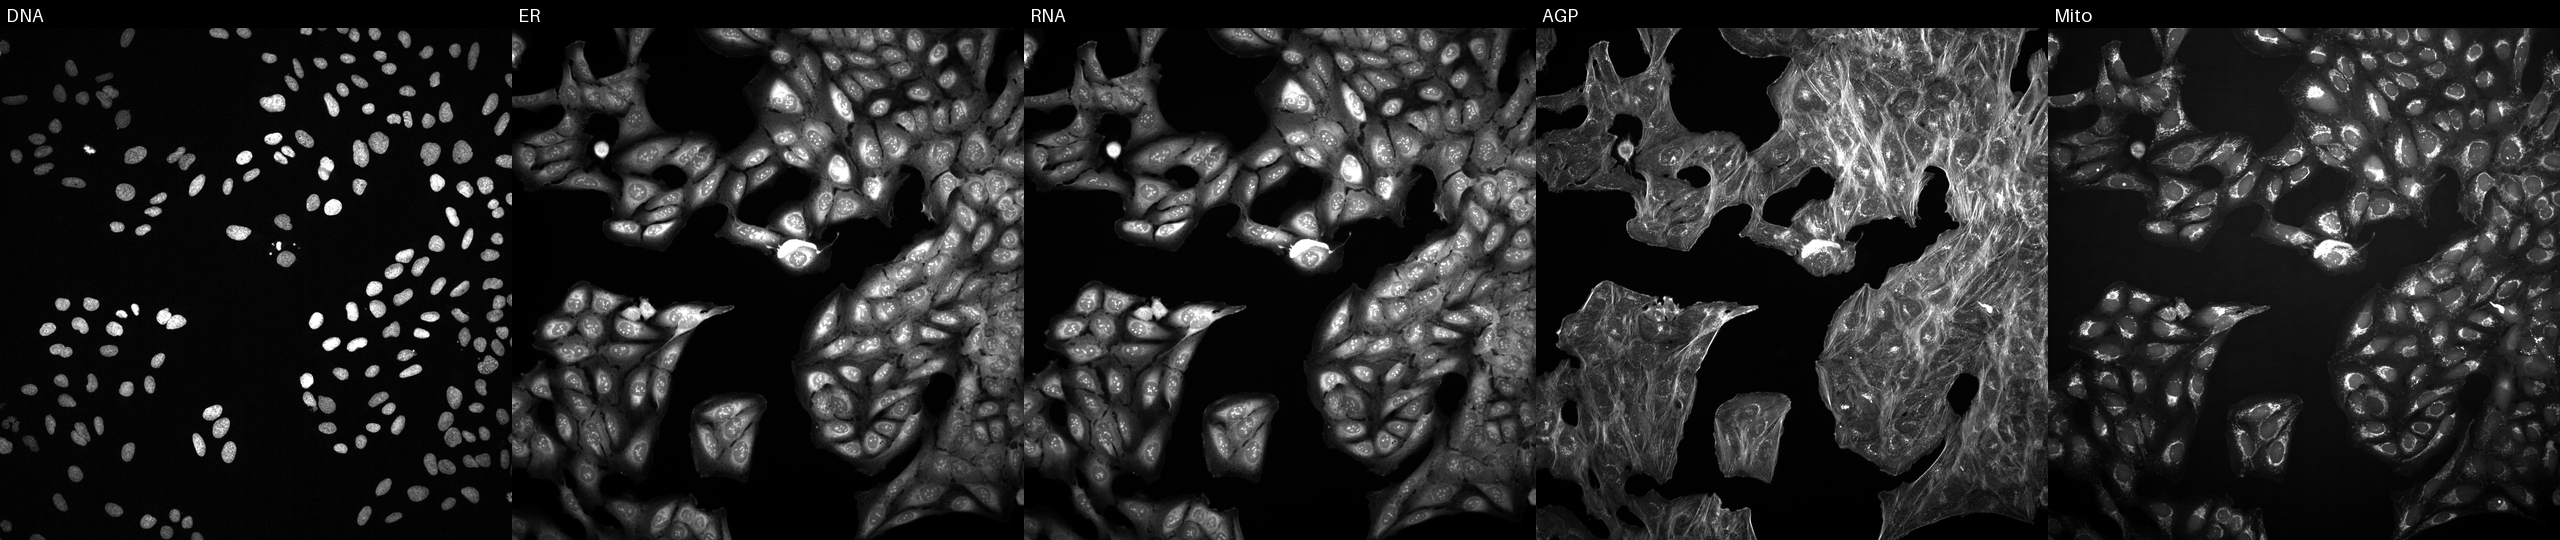
JUMP Cell Painting — TARGET2 plate. U2OS cells exposed to DMSO alone as a negative control (JUMP id JCP2022_033924). Panels show, left to right, DNA (nuclei); ER (endoplasmic reticulum); RNA (nucleoli and cytoplasmic RNA); AGP (actin cytoskeleton, Golgi, and plasma membrane); Mito (mitochondria).